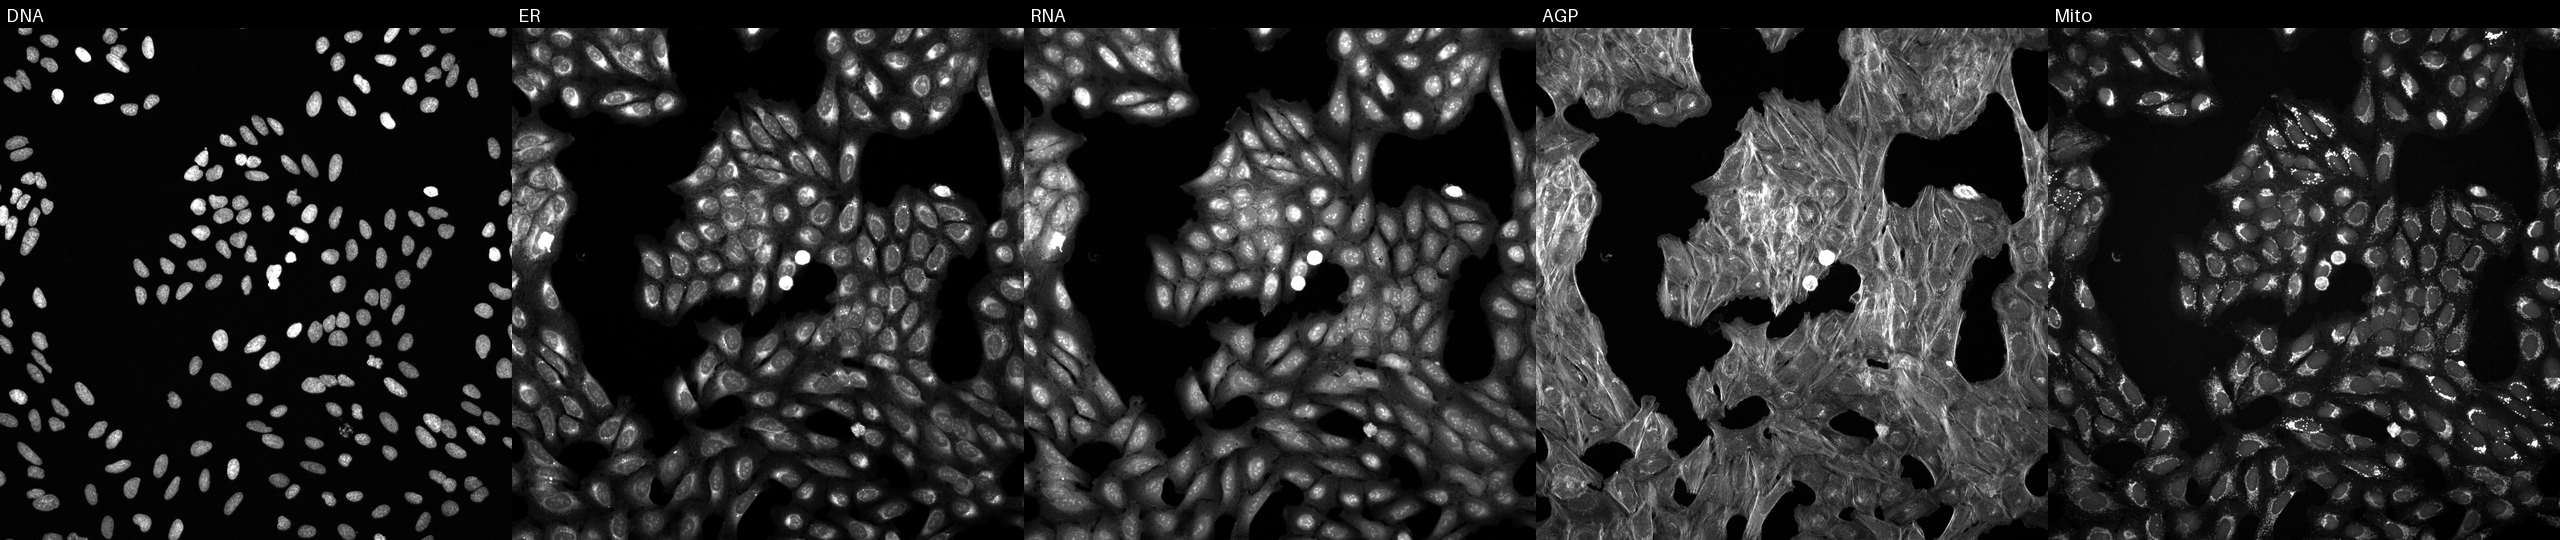
This image strip shows the five Cell Painting channels for a single field of U2OS cells exposed to a small-molecule compound (JUMP id JCP2022_069270). From left to right: DNA (nuclei); ER (endoplasmic reticulum); RNA (nucleoli and cytoplasmic RNA); AGP (actin cytoskeleton, Golgi, and plasma membrane); Mito (mitochondria).